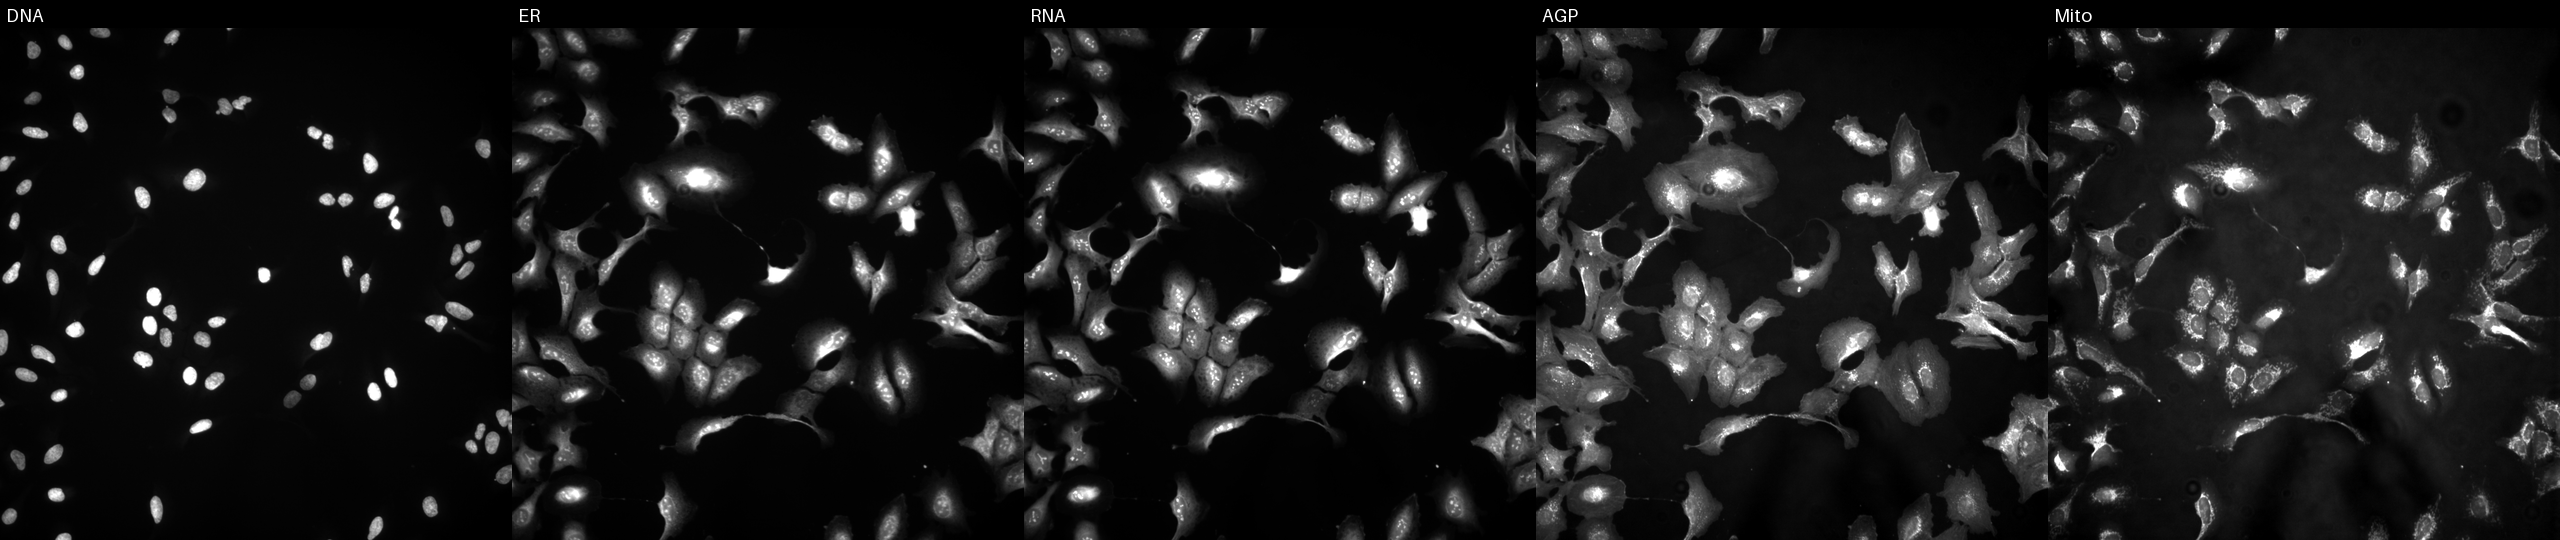
Channels (left→right): Hoechst 33342, concanavalin A, SYTO 14, phalloidin and WGA, MitoTracker. U2OS osteosarcoma cells transduced with an ORF construct for RAF1. Cell Painting assay, JUMP-CP dataset.